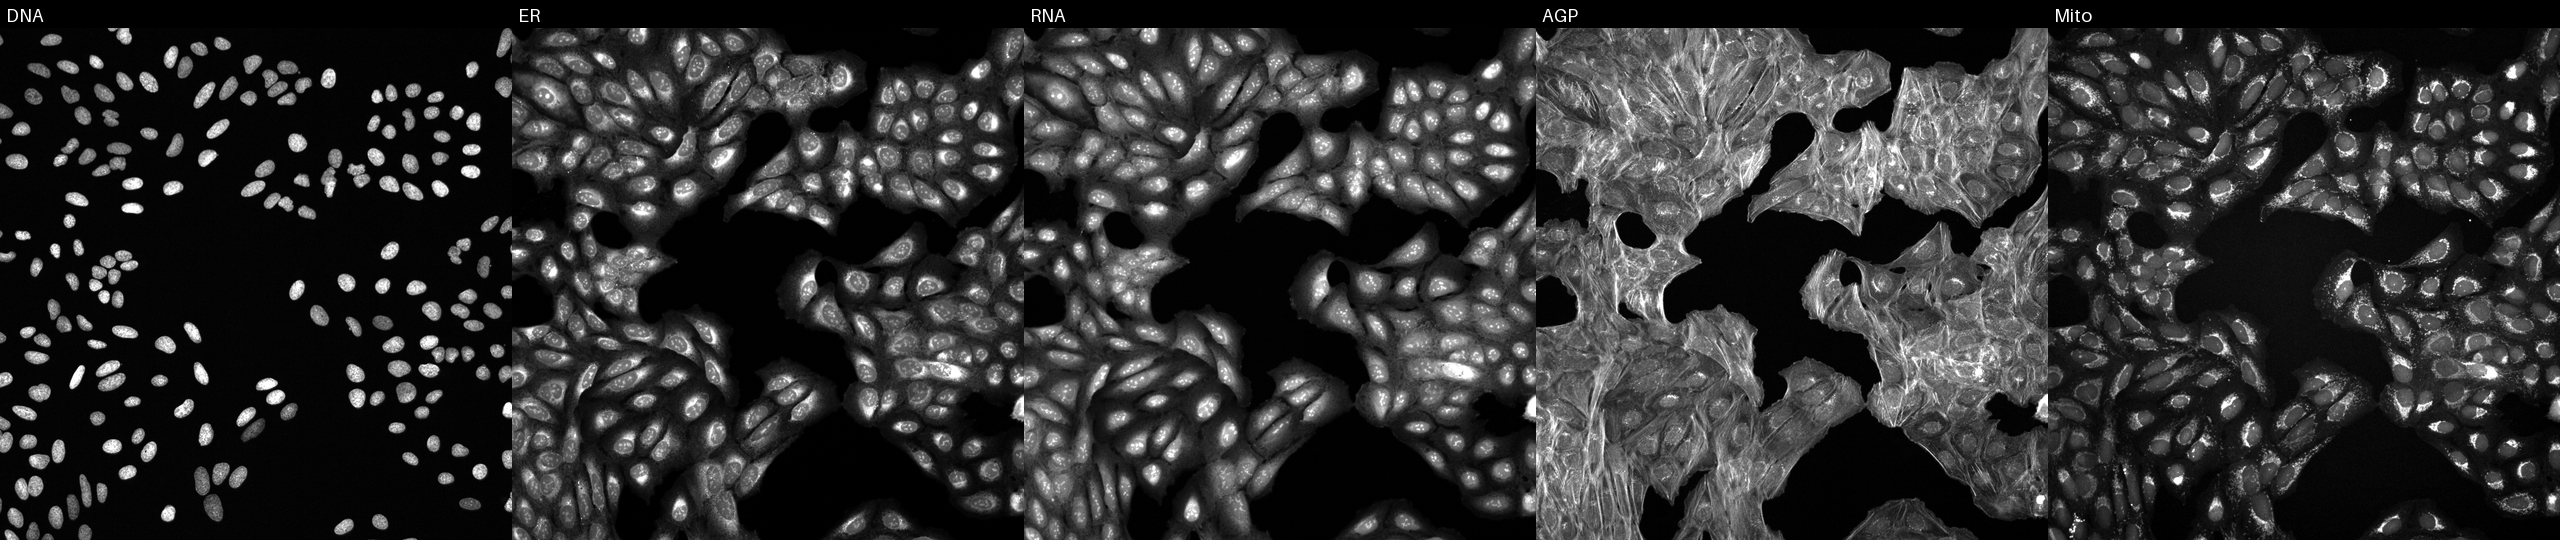
U2OS cells, Cell Painting assay, exposed to a small-molecule compound (InChIKey JUUFBMODXQKSTD-UHFFFAOYSA-N) (JUMP id JCP2022_042261). The five panels, left to right, show Hoechst 33342, concanavalin A, SYTO 14, phalloidin and WGA, MitoTracker. Each panel is percentile-stretched 16-bit fluorescence. Source 6, plate 110000293093, well A23.